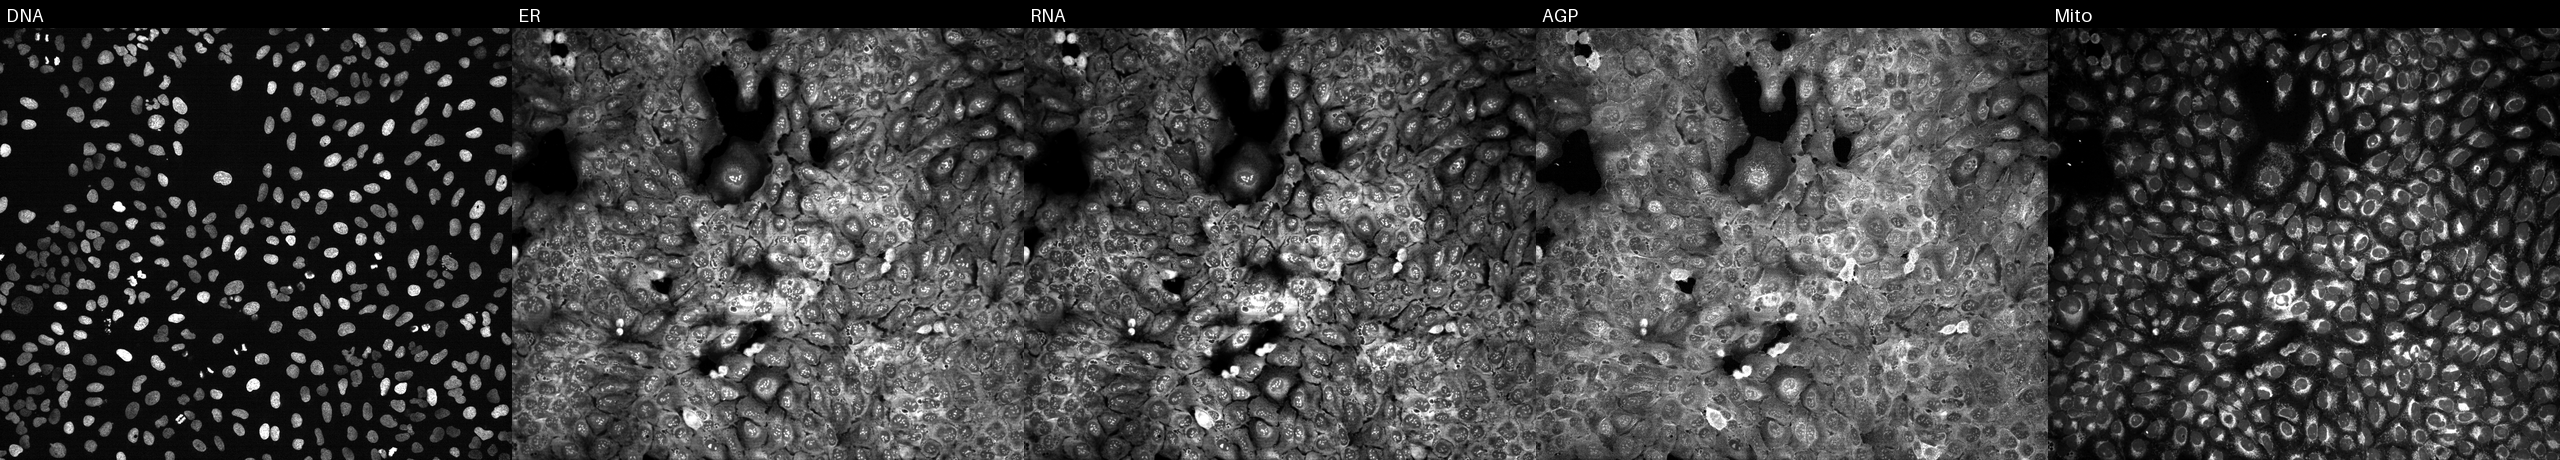
High-content fluorescence microscopy (Cell Painting). Cell line: U2OS. Perturbation: with SLC26A2 knocked out by CRISPR. Channels (left→right): DNA (nuclei); ER (endoplasmic reticulum); RNA (nucleoli and cytoplasmic RNA); AGP (actin cytoskeleton, Golgi, and plasma membrane); Mito (mitochondria).